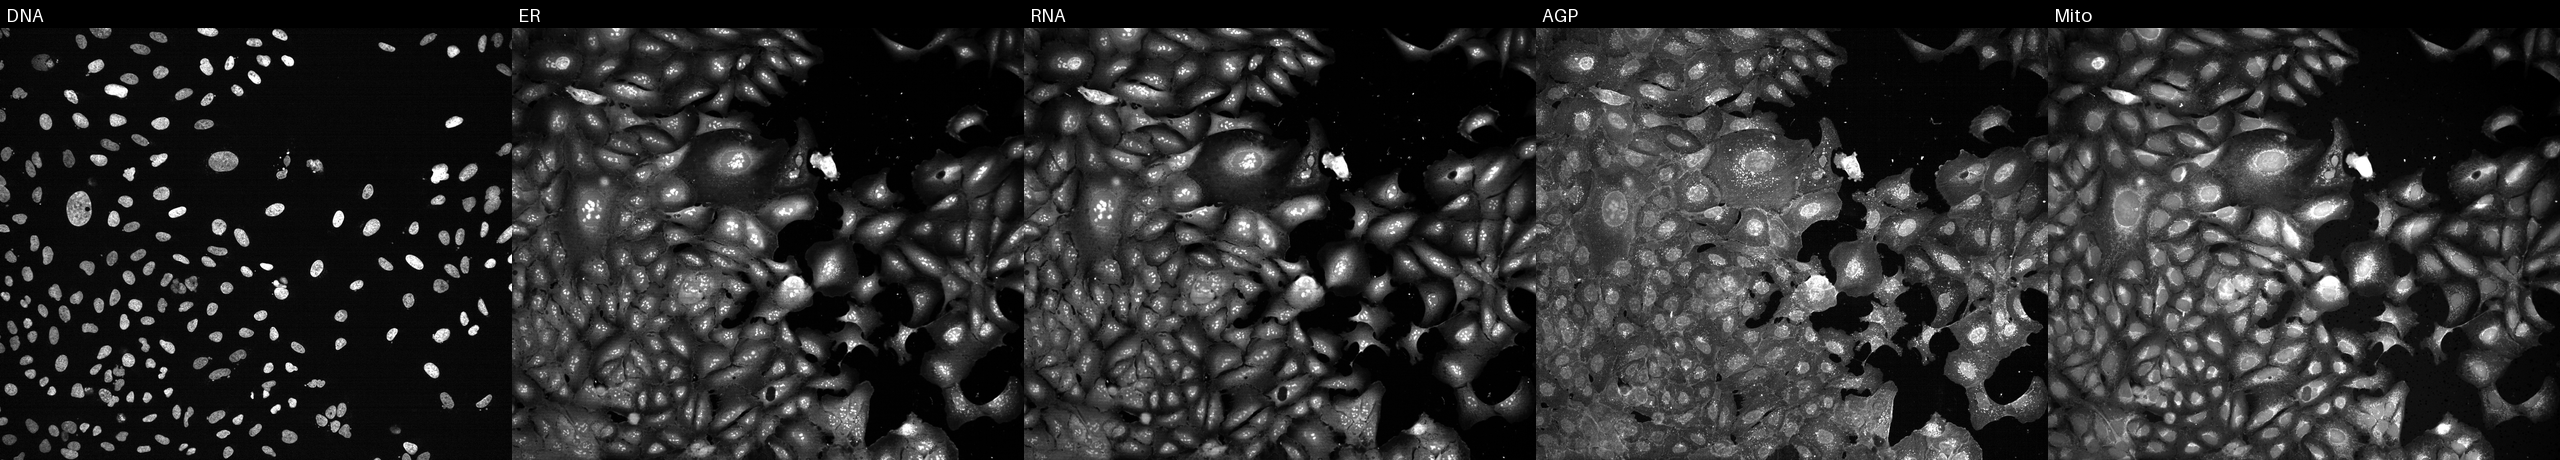
Panels show, left to right, DNA (nuclei); ER (endoplasmic reticulum); RNA (nucleoli and cytoplasmic RNA); AGP (actin cytoskeleton, Golgi, and plasma membrane); Mito (mitochondria). U2OS osteosarcoma cells with TGM3 knocked out by CRISPR. Cell Painting assay, JUMP-CP dataset. Source 13, plate CP-CC9-R1-02, well A06.